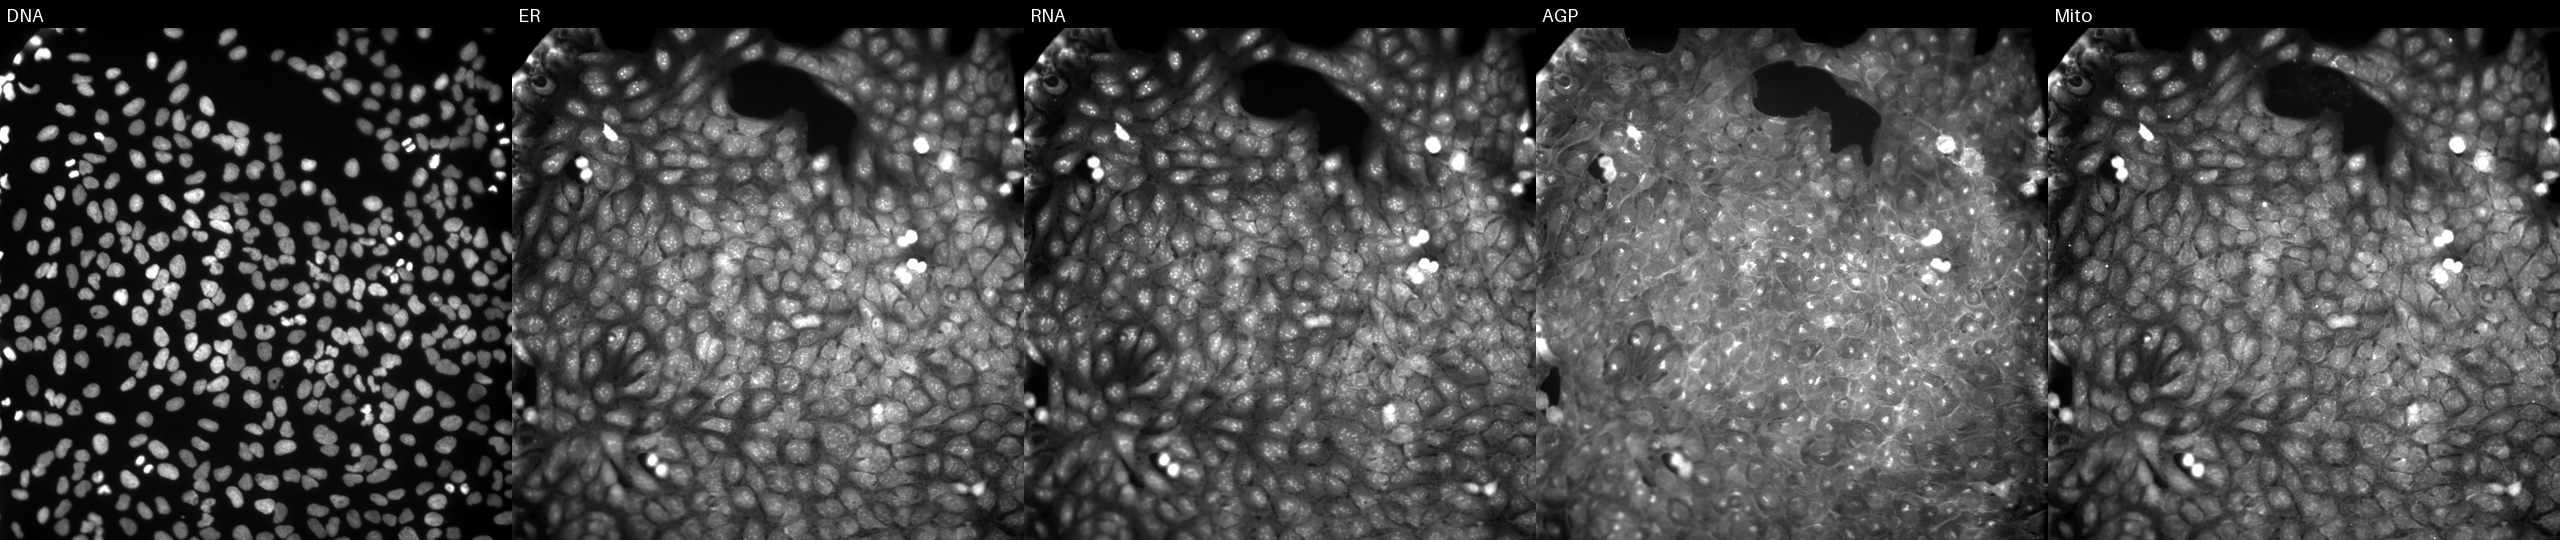
JUMP Cell Painting — COMPOUND plate. U2OS cells exposed to DMSO alone as a negative control. Panels show, left to right, DNA, ER, RNA, AGP, and Mito. Source 9, plate GR00003381, well AE02.